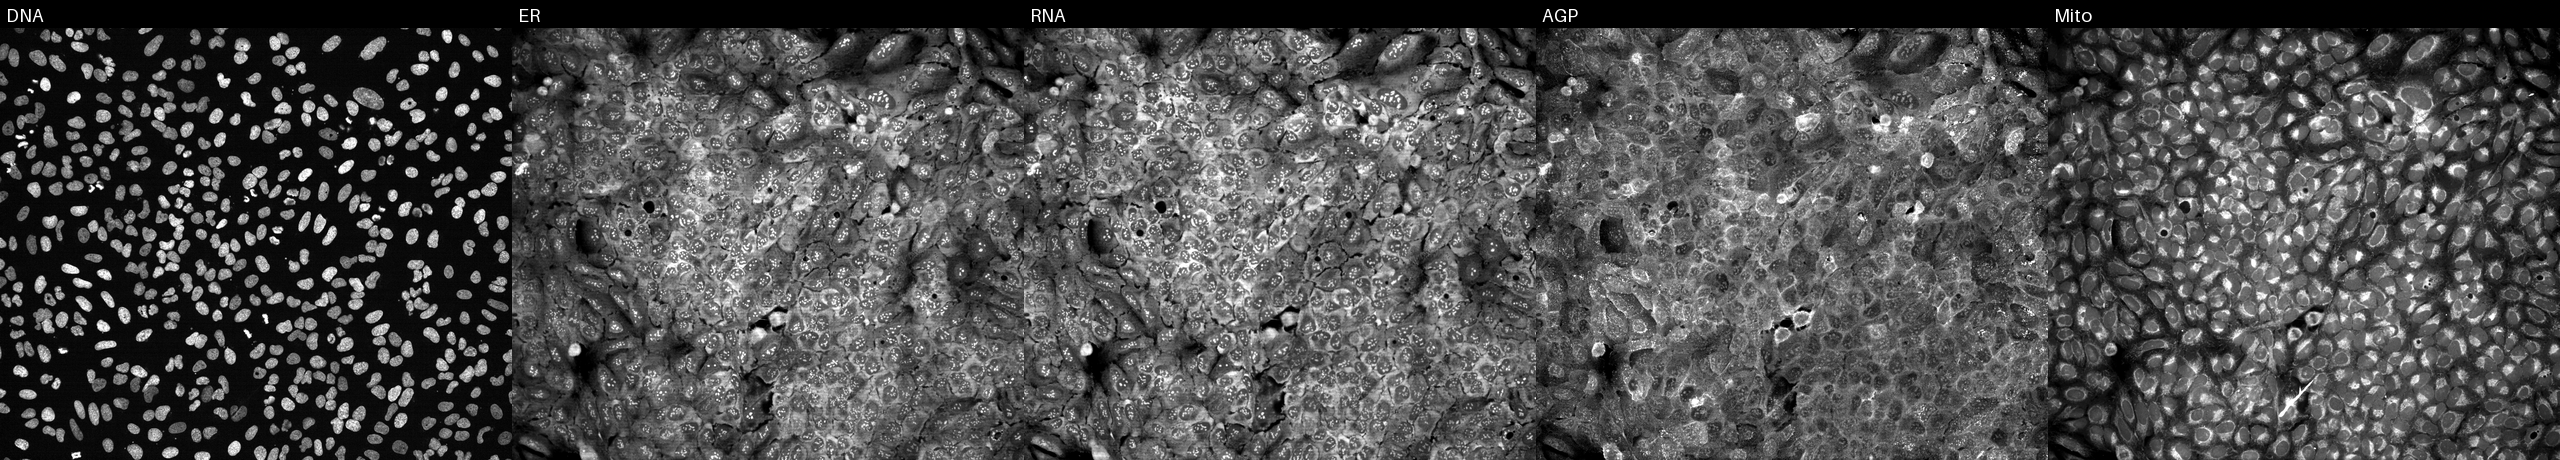
Five-channel Cell Painting image of U2OS cells CRISPR-edited to disrupt FKBP10 (JUMP id JCP2022_802409). Channels (left→right): DNA, ER, RNA, AGP, and Mito. Source 13, plate CP-CC9-R5-01, well I11.